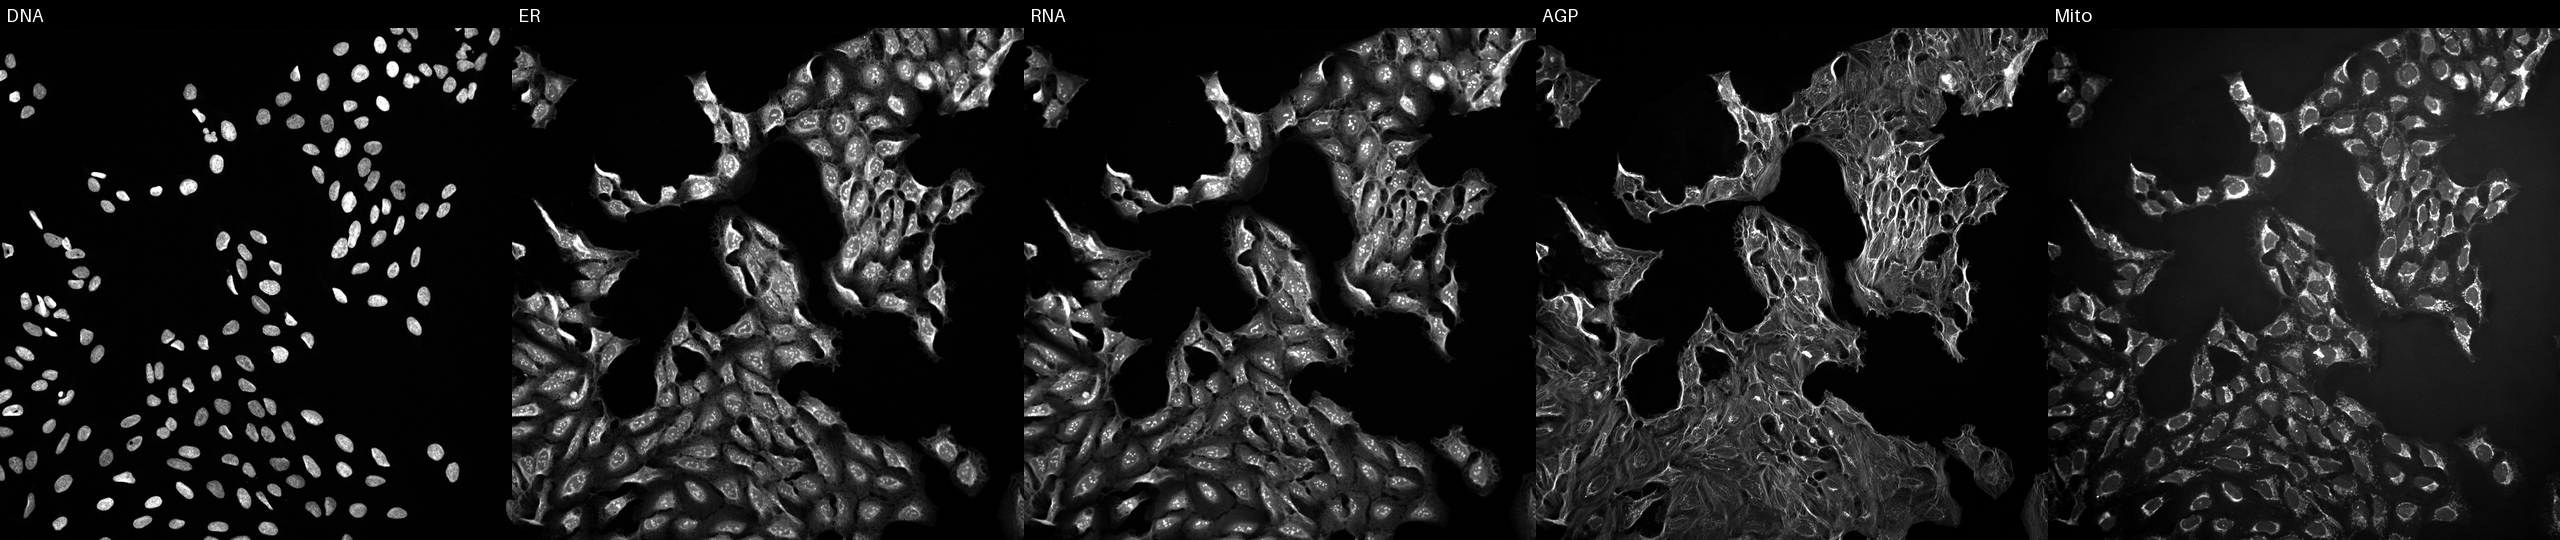
This image strip shows the five Cell Painting channels for a single field of U2OS cells exposed to a small-molecule compound (InChIKey RAHBGWKEPAQNFF-UHFFFAOYSA-N). The five panels, left to right, show DNA (nuclei); ER (endoplasmic reticulum); RNA (nucleoli and cytoplasmic RNA); AGP (actin cytoskeleton, Golgi, and plasma membrane); Mito (mitochondria). Source 10, plate Dest210726-160150, well O08.